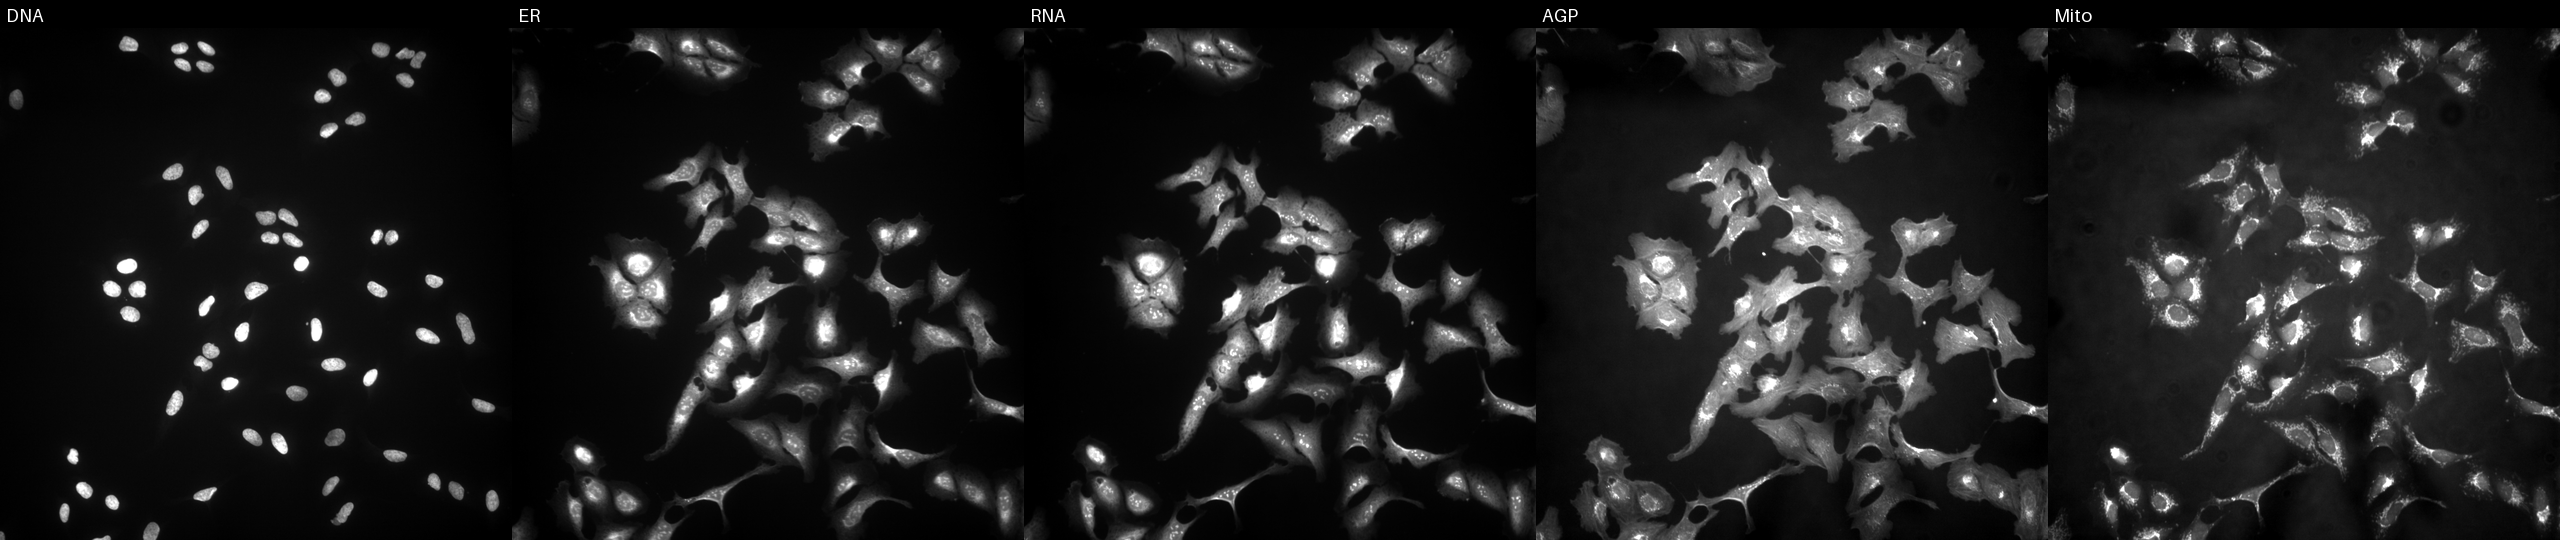
High-content fluorescence microscopy (Cell Painting). Cell line: U2OS. Perturbation: overexpressing TRIM13 via ORF transduction (JUMP id JCP2022_902205). Panels show, left to right, DNA, ER, RNA, AGP, and Mito.